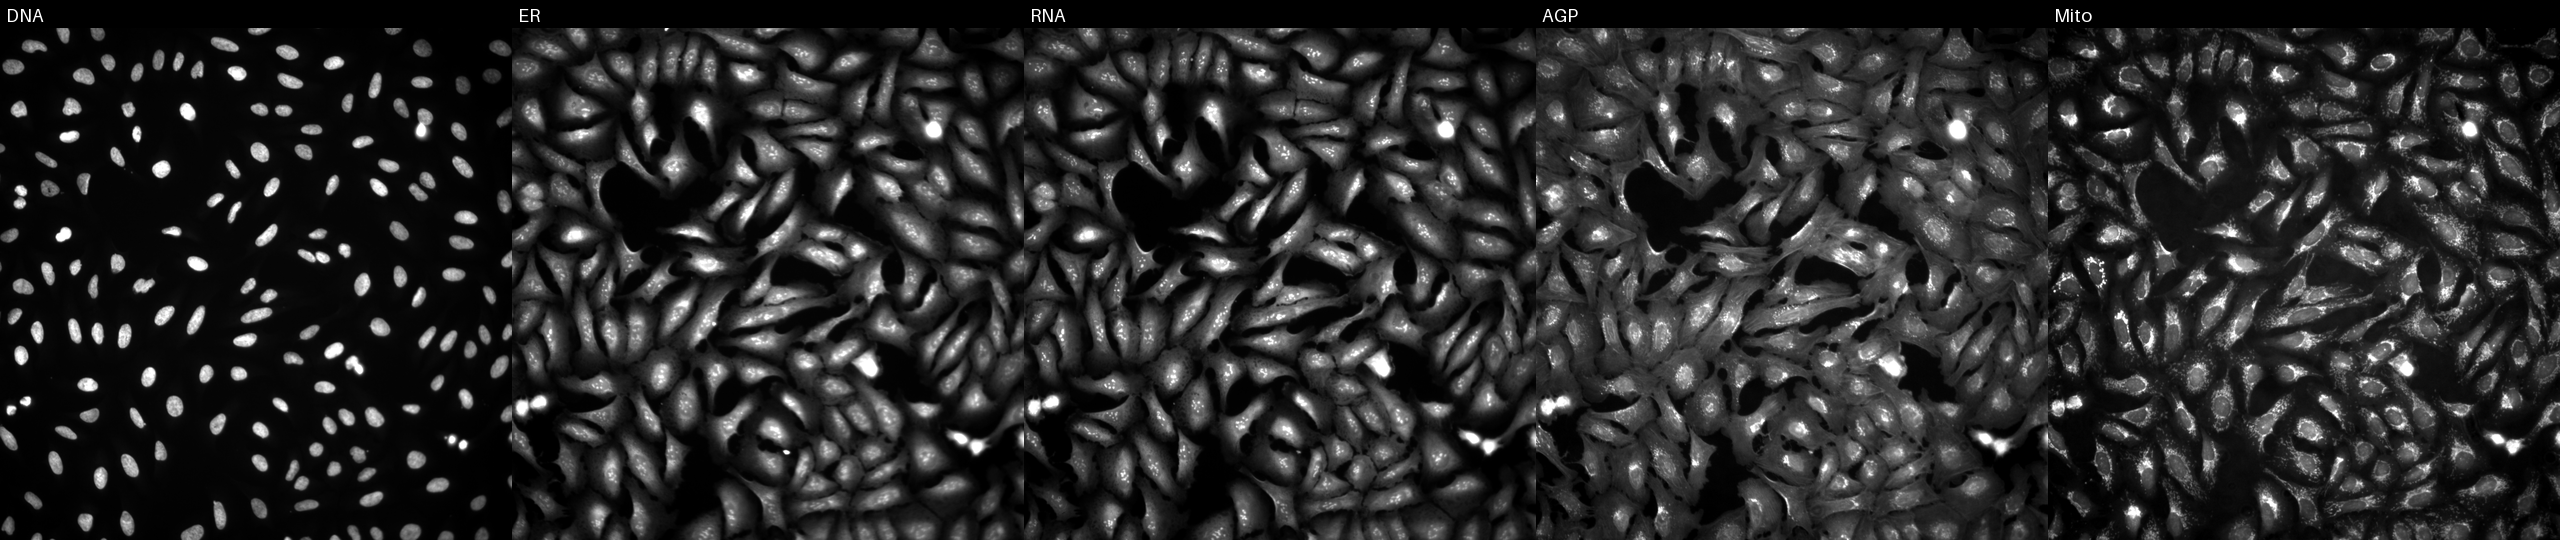
U2OS cells, Cell Painting assay, transduced with an ORF construct for DLK1 (JUMP id JCP2022_906823). The five panels, left to right, show Hoechst 33342, concanavalin A, SYTO 14, phalloidin and WGA, MitoTracker. Each panel is percentile-stretched 16-bit fluorescence.